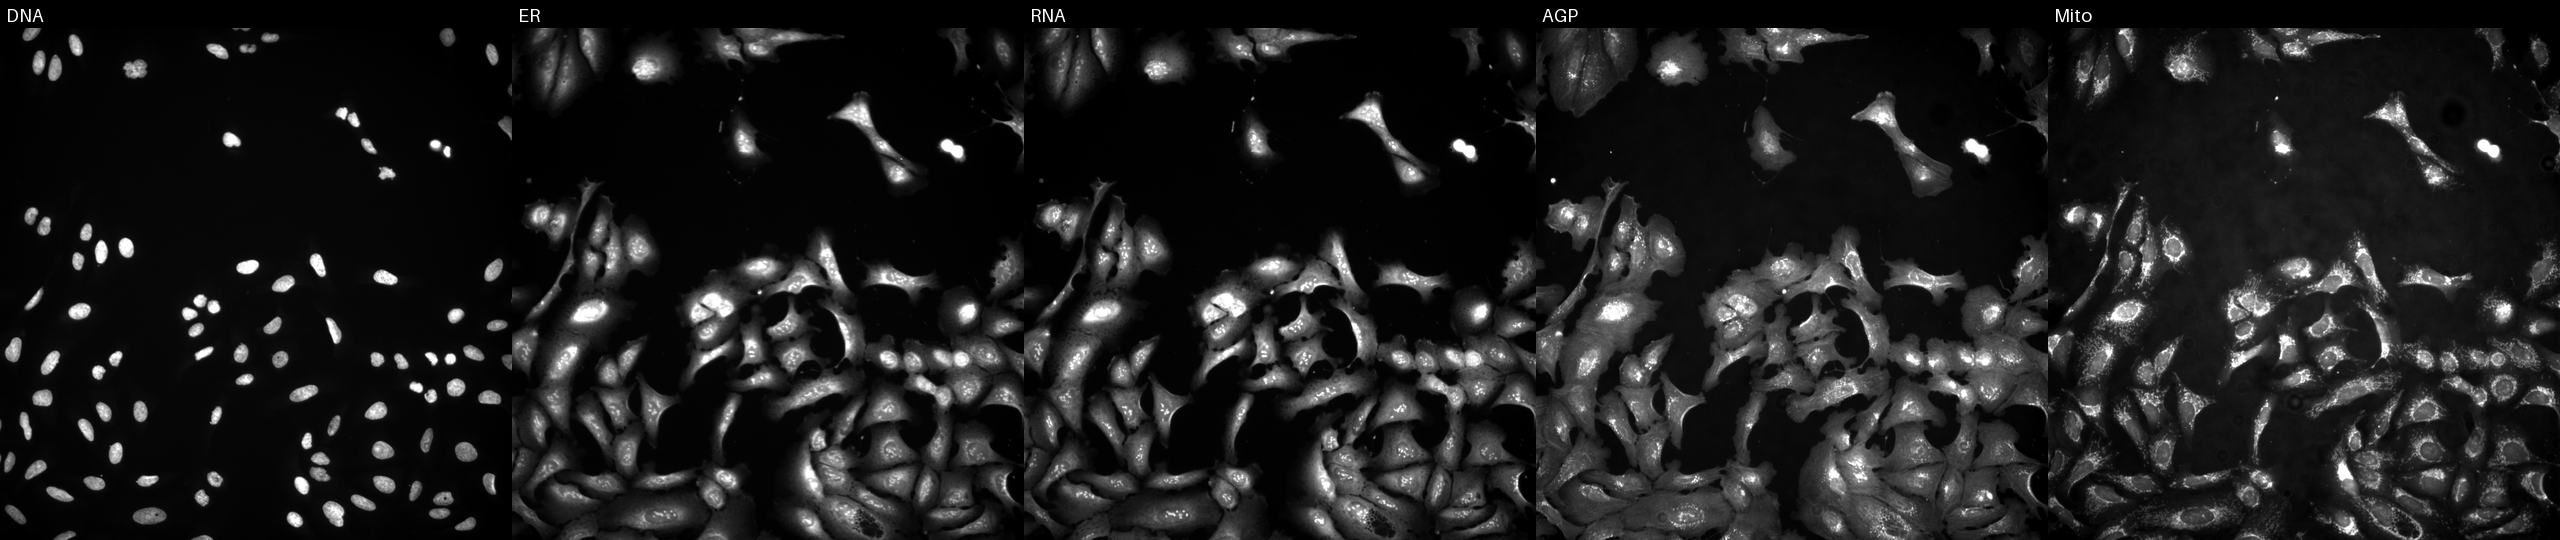
JUMP Cell Painting — ORF plate. U2OS cells with TUFT1 overexpressed (ORF). Panels show, left to right, Hoechst 33342, concanavalin A, SYTO 14, phalloidin and WGA, MitoTracker.